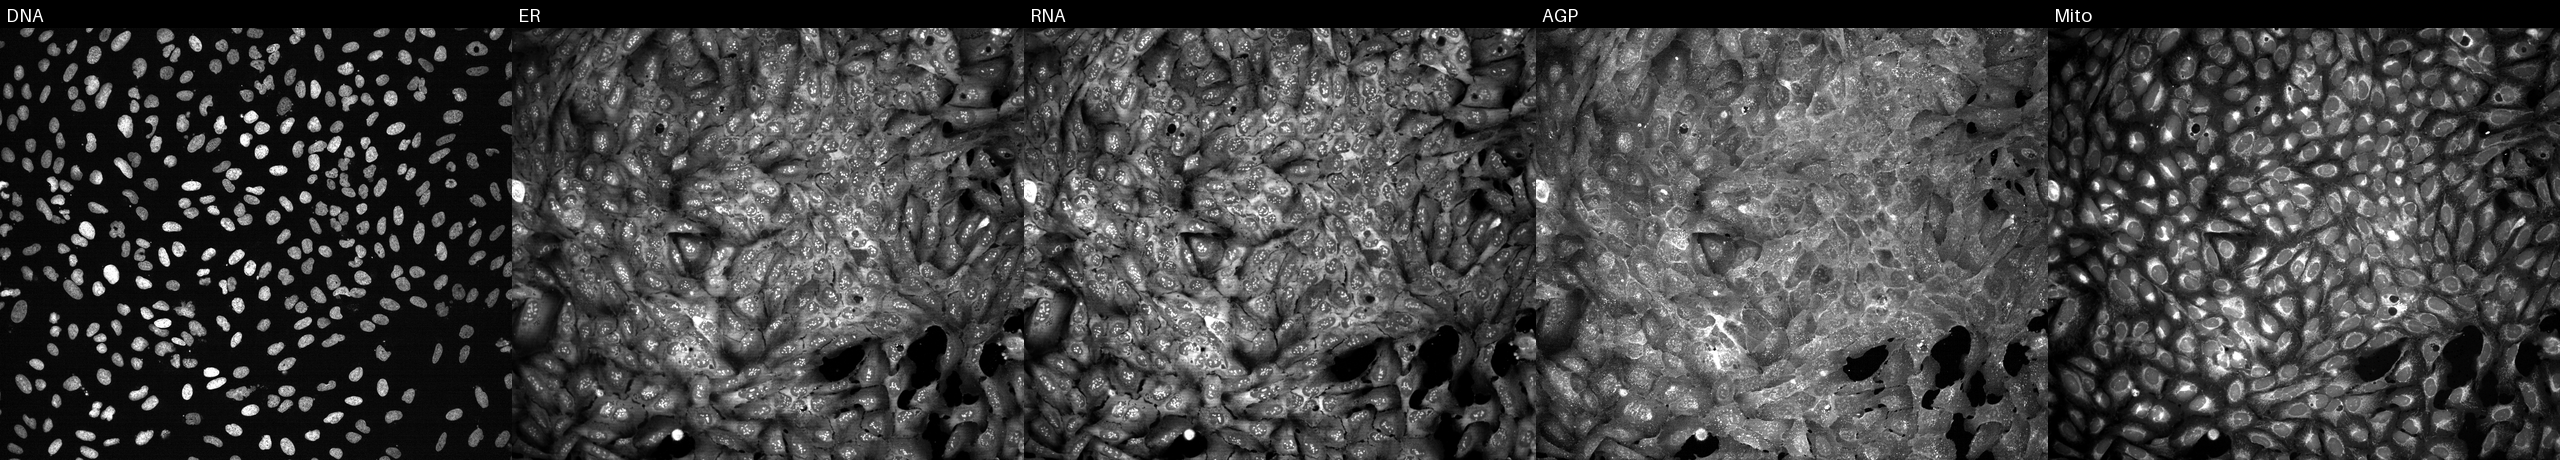
This image strip shows the five Cell Painting channels for a single field of U2OS cells with SLC46A1 knocked out by CRISPR (JUMP id JCP2022_806542). From left to right: DNA (nuclei); ER (endoplasmic reticulum); RNA (nucleoli and cytoplasmic RNA); AGP (actin cytoskeleton, Golgi, and plasma membrane); Mito (mitochondria).